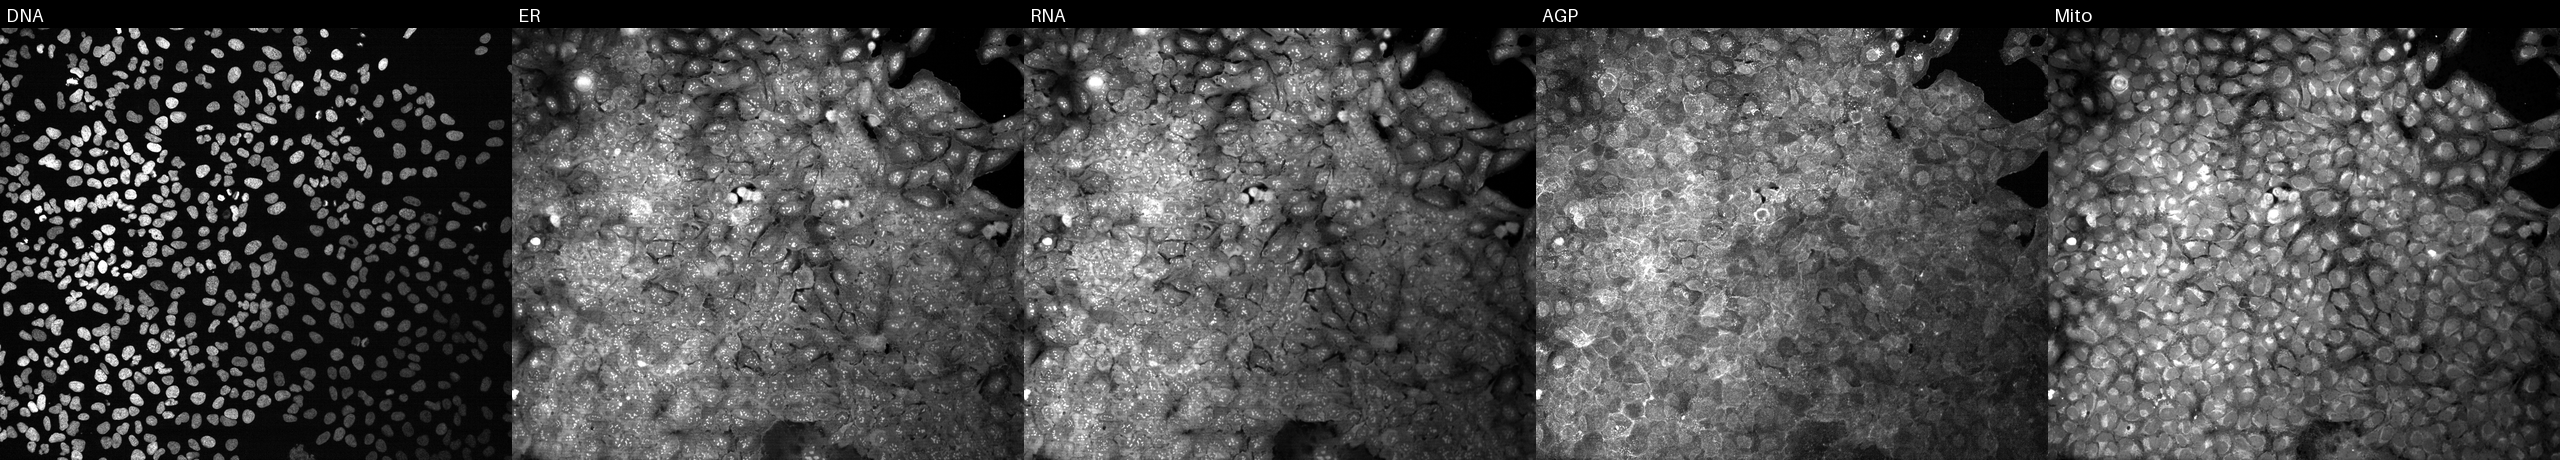
JUMP Cell Painting — CRISPR plate. U2OS cells with no CRISPR guide (negative control) (JUMP id JCP2022_800001). From left to right: Hoechst 33342, concanavalin A, SYTO 14, phalloidin and WGA, MitoTracker. Source 13, plate CP-CC9-R1-02, well J23.